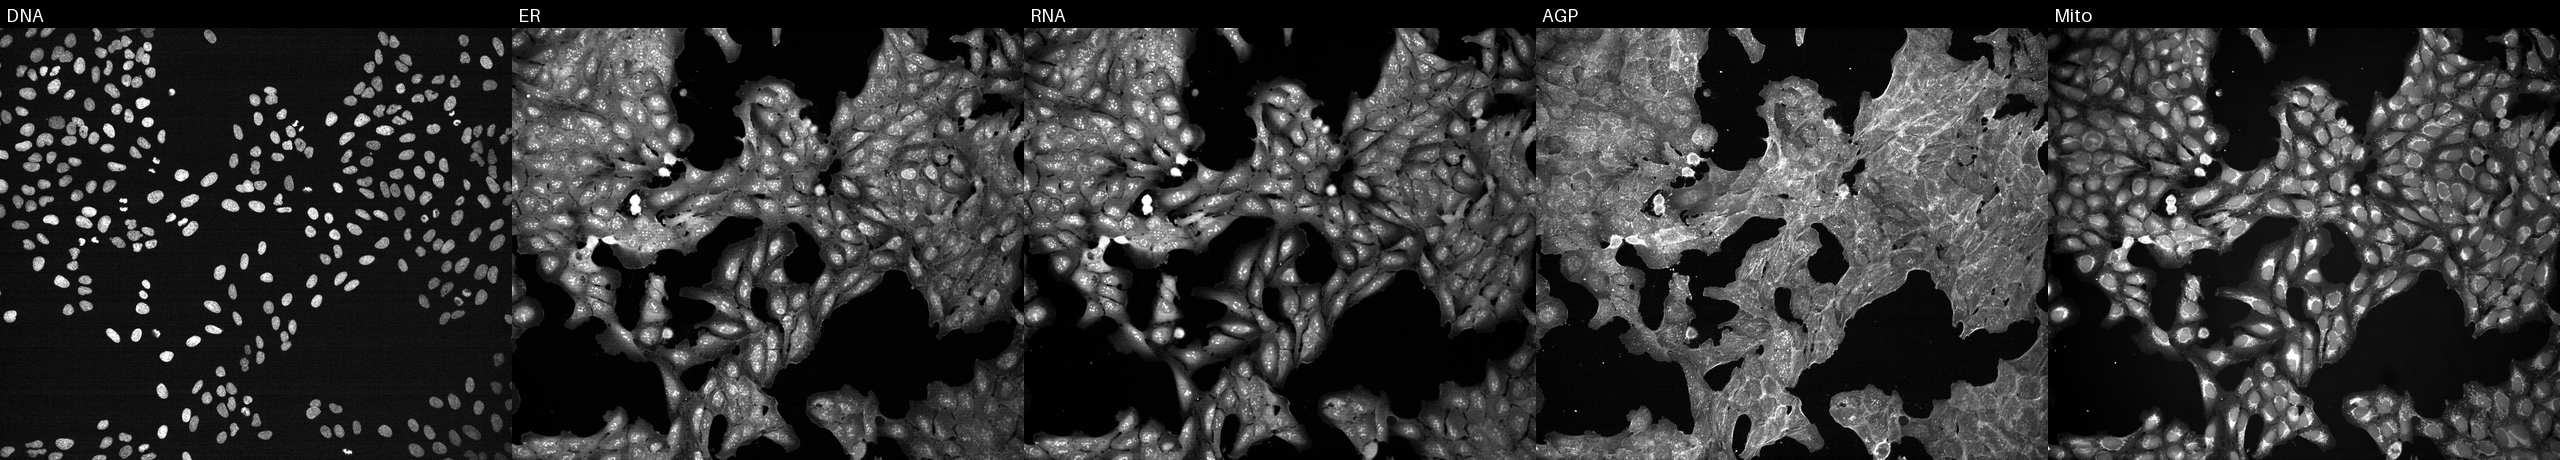
This image strip shows the five Cell Painting channels for a single field of U2OS cells treated with DMSO vehicle only (negative control) (JUMP id JCP2022_033924). Channels (left→right): Hoechst 33342, concanavalin A, SYTO 14, phalloidin and WGA, MitoTracker.